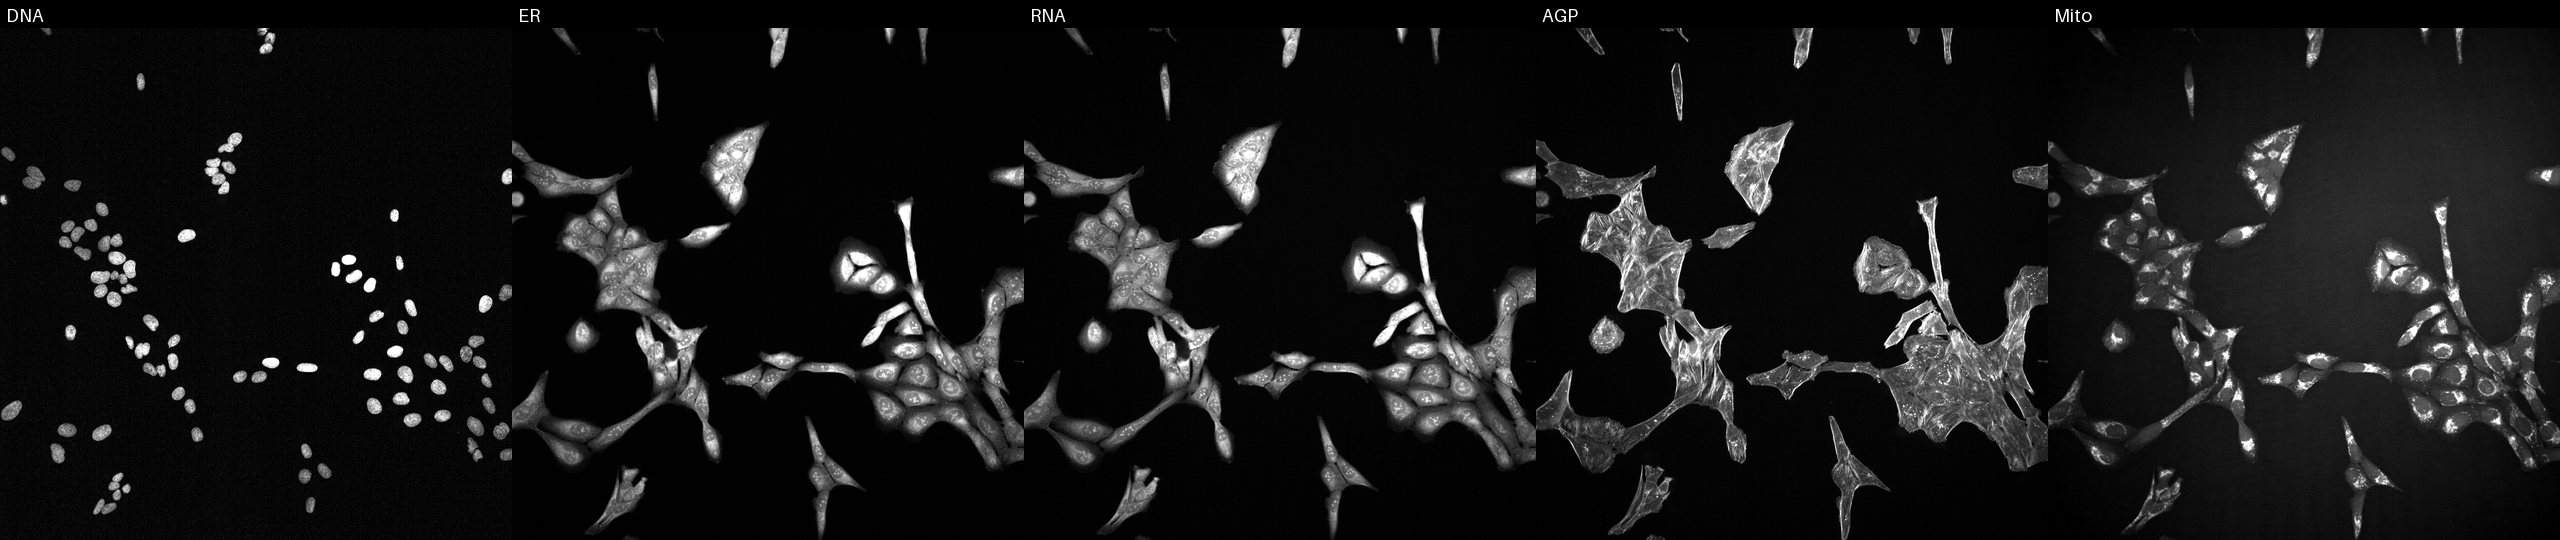
The five panels, left to right, show Hoechst 33342, concanavalin A, SYTO 14, phalloidin and WGA, MitoTracker. U2OS osteosarcoma cells perturbed with a small-molecule compound (InChIKey JVCWPUFNLFSKFS-UHFFFAOYSA-N) (JUMP id JCP2022_042332). Cell Painting assay, JUMP-CP dataset. Source 2, plate 1053599503, well C10.